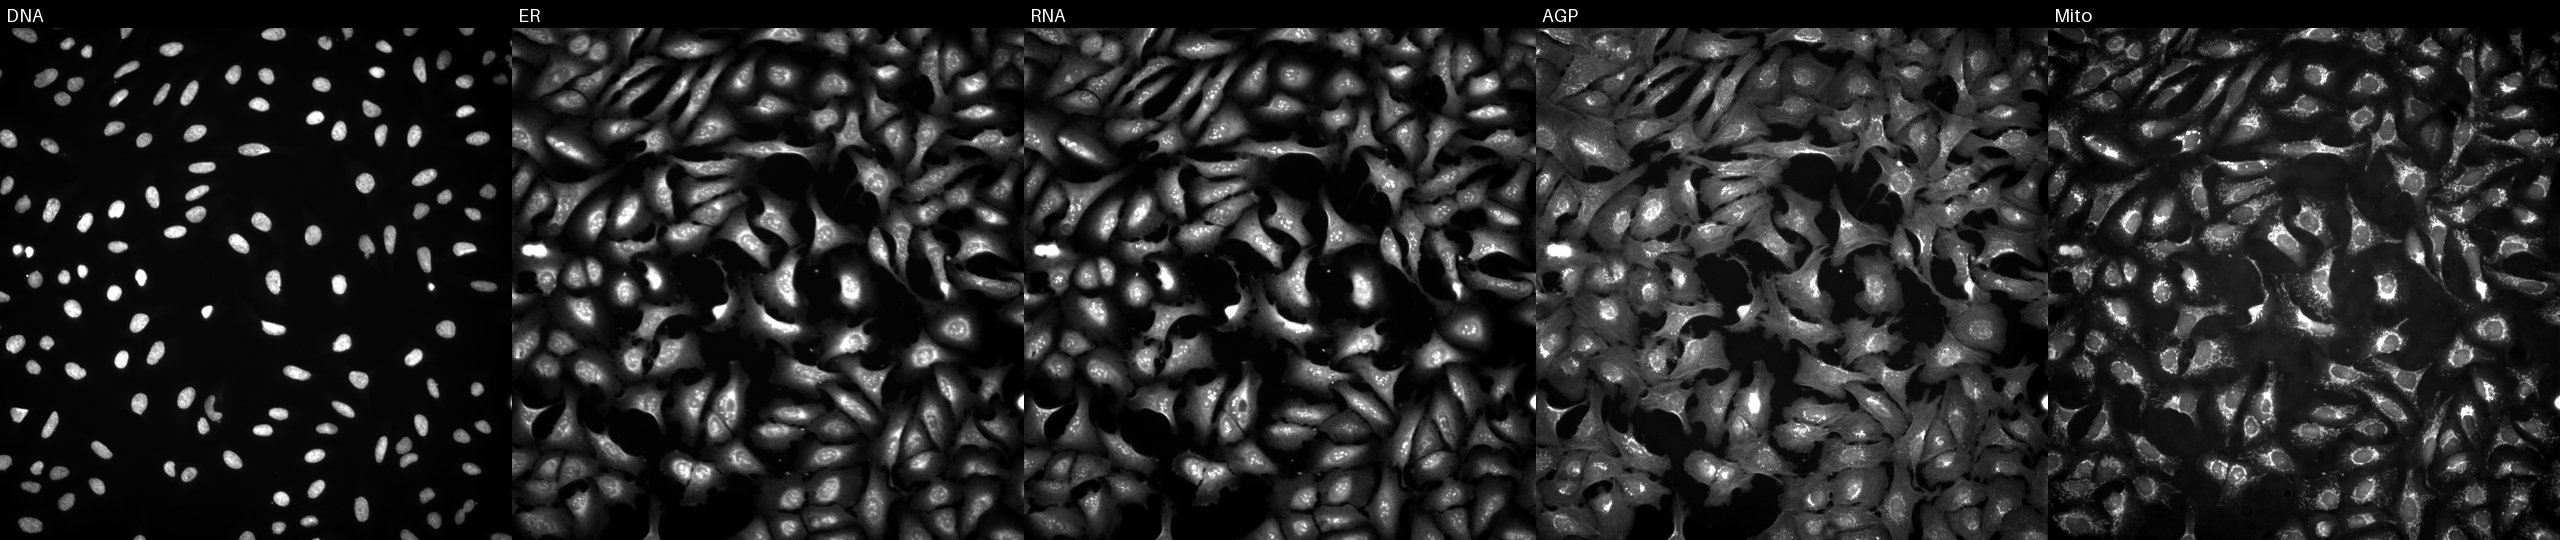
JUMP Cell Painting — ORF plate. U2OS cells with TSTD2 overexpressed (ORF). From left to right: DNA (nuclei); ER (endoplasmic reticulum); RNA (nucleoli and cytoplasmic RNA); AGP (actin cytoskeleton, Golgi, and plasma membrane); Mito (mitochondria).